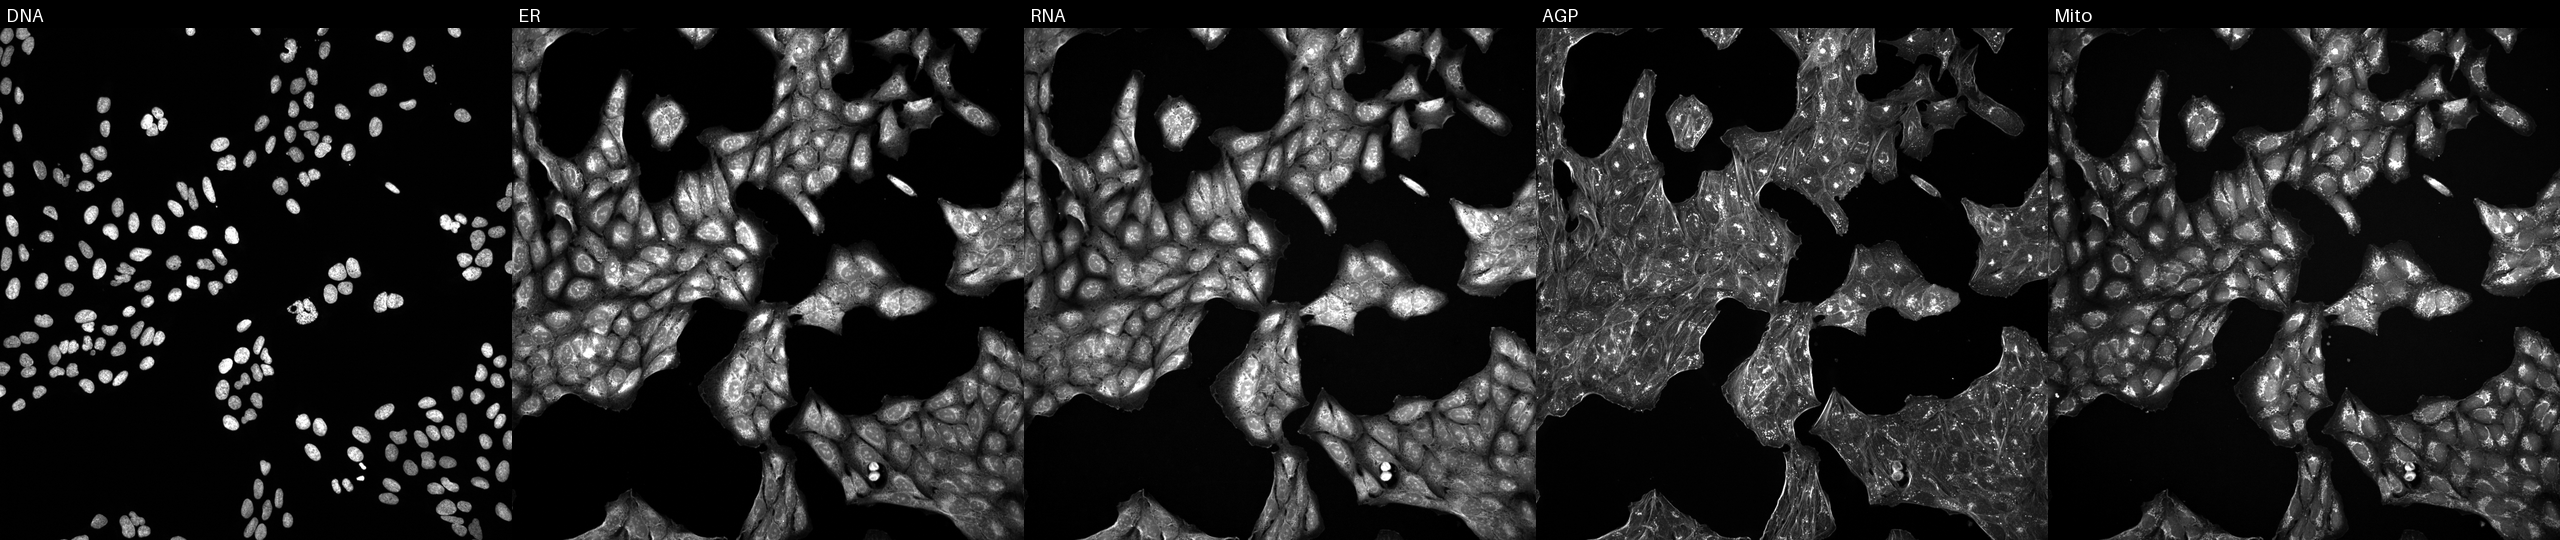
This image strip shows the five Cell Painting channels for a single field of U2OS cells treated with a small-molecule compound (InChIKey KJNNWYBAOPXVJY-UHFFFAOYSA-N). Channels (left→right): Hoechst 33342, concanavalin A, SYTO 14, phalloidin and WGA, MitoTracker.